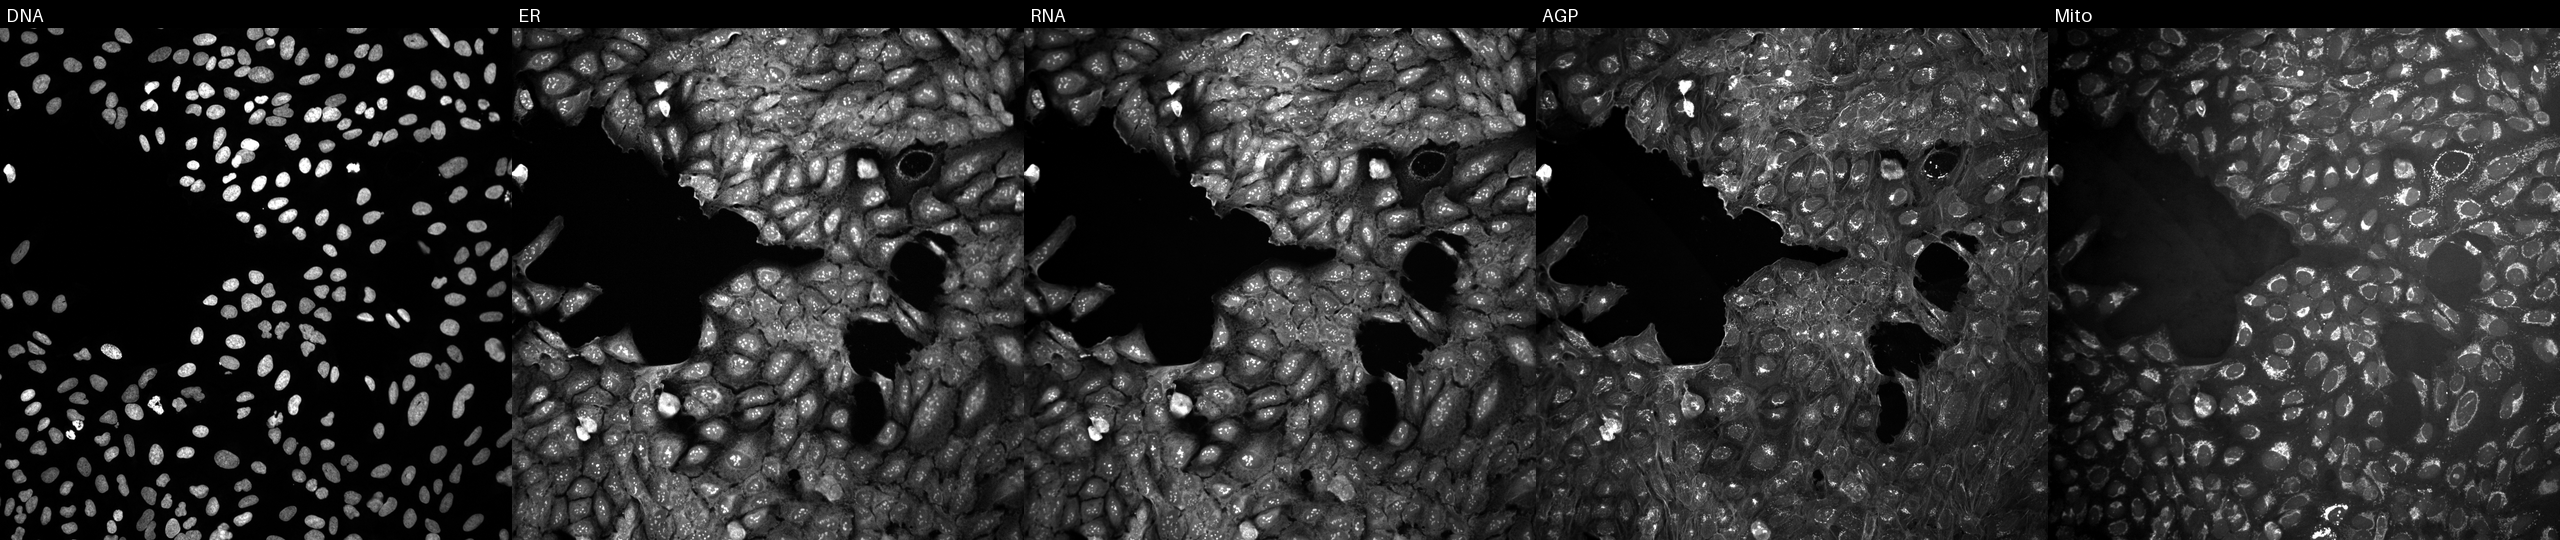
High-content fluorescence microscopy (Cell Painting). Cell line: U2OS. Perturbation: treated with a small-molecule compound (InChIKey DJLBSKHSJBEFGH-UHFFFAOYSA-N). From left to right: DNA, ER, RNA, AGP, and Mito.